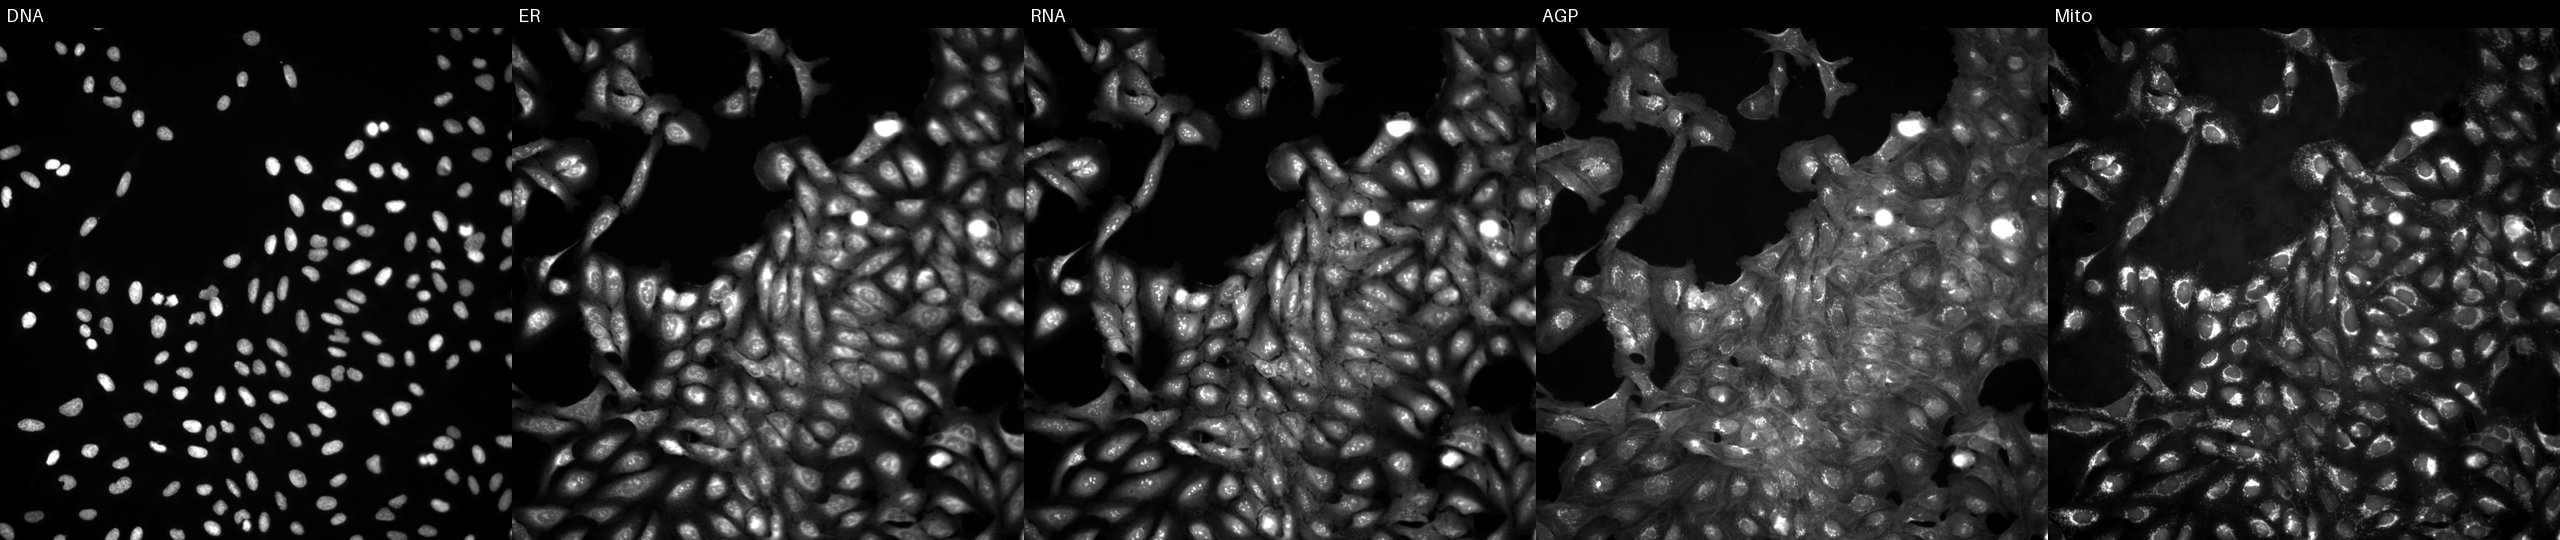
U2OS cells, Cell Painting assay, untreated (empty-well control) (JUMP id JCP2022_999999). Panels show, left to right, Hoechst 33342, concanavalin A, SYTO 14, phalloidin and WGA, MitoTracker. Each panel is percentile-stretched 16-bit fluorescence. Source 4, plate BR00124793, well L20.